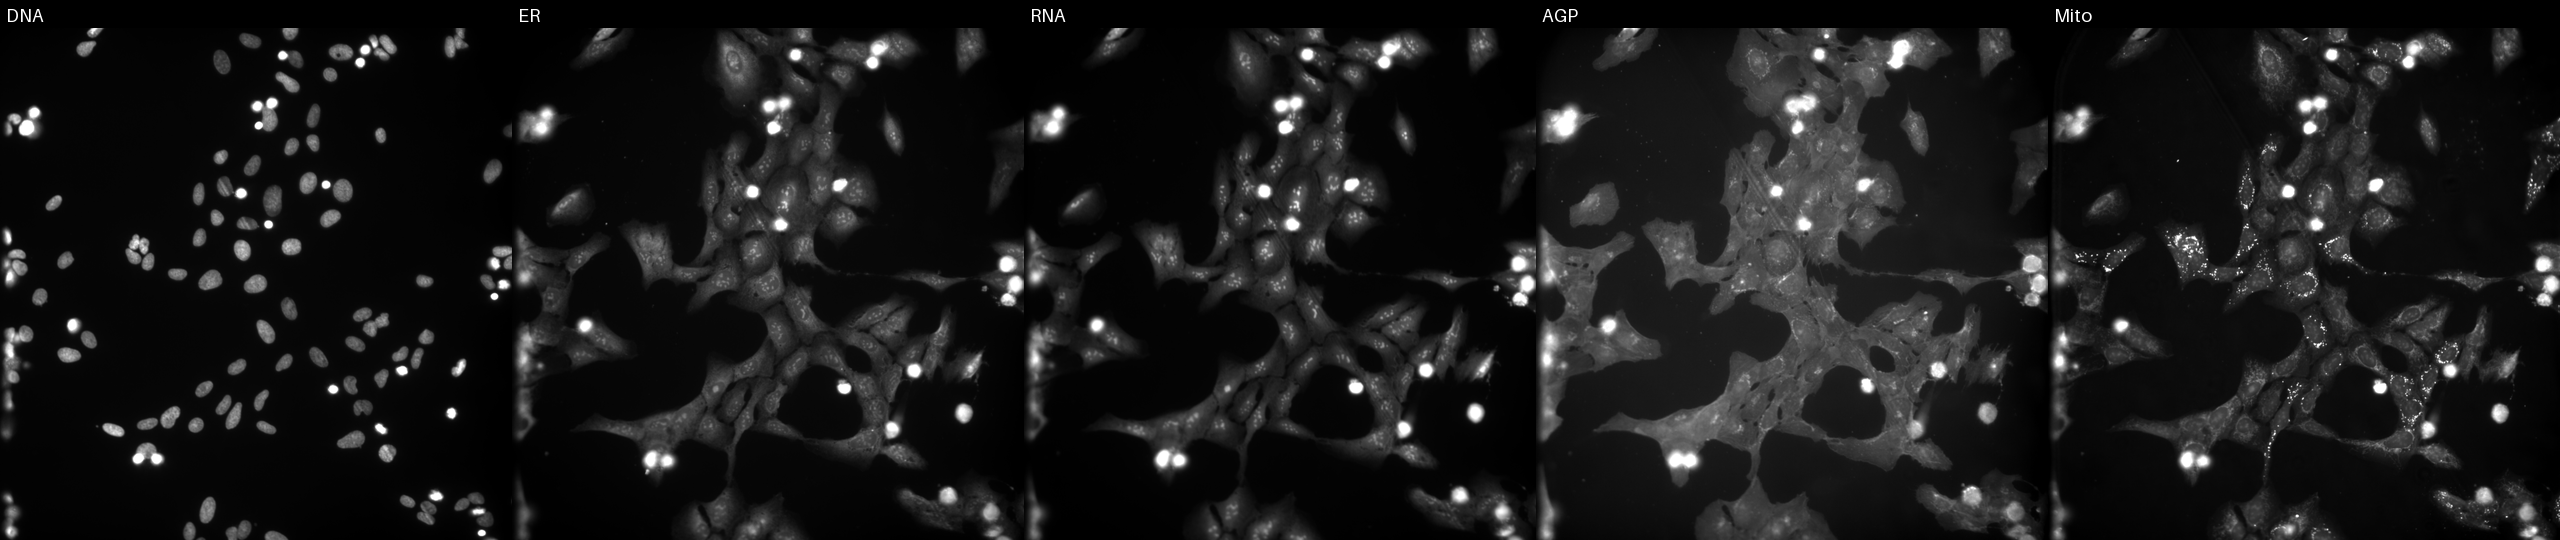
JUMP Cell Painting — COMPOUND plate. U2OS cells perturbed with a small-molecule compound (InChIKey ZQTLITMNSKCYPL-UHFFFAOYSA-N) [SMILES: Cn1c(C=Cc2cccc(Oc3ccccc3)c2)c([N+](=O)[O-])c(=O)n(C)c1=O]. The five panels, left to right, show Hoechst 33342, concanavalin A, SYTO 14, phalloidin and WGA, MitoTracker.